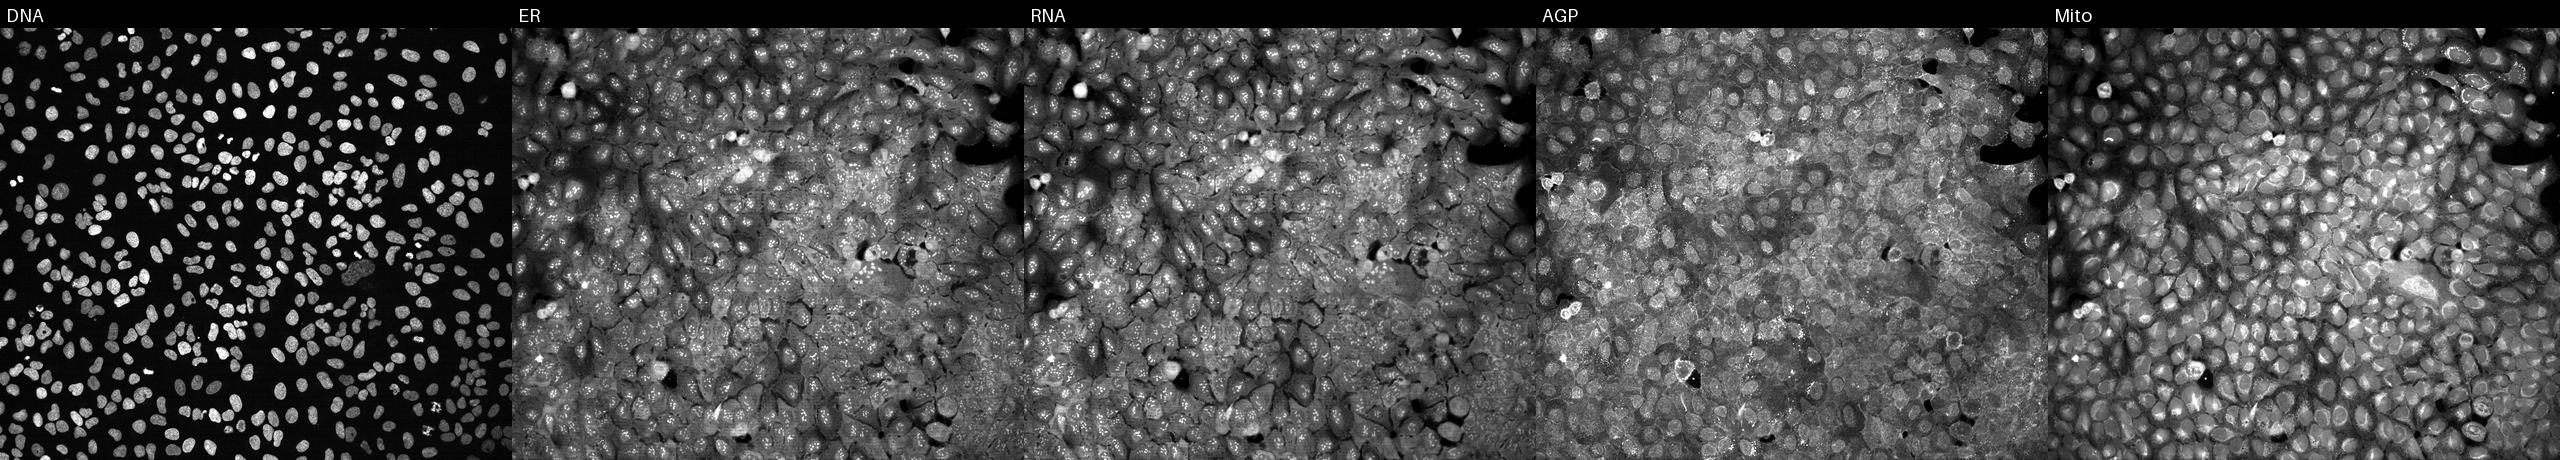
This image strip shows the five Cell Painting channels for a single field of U2OS cells following CRISPR knockout of HACL1 (JUMP id JCP2022_803007). The five panels, left to right, show Hoechst 33342, concanavalin A, SYTO 14, phalloidin and WGA, MitoTracker.